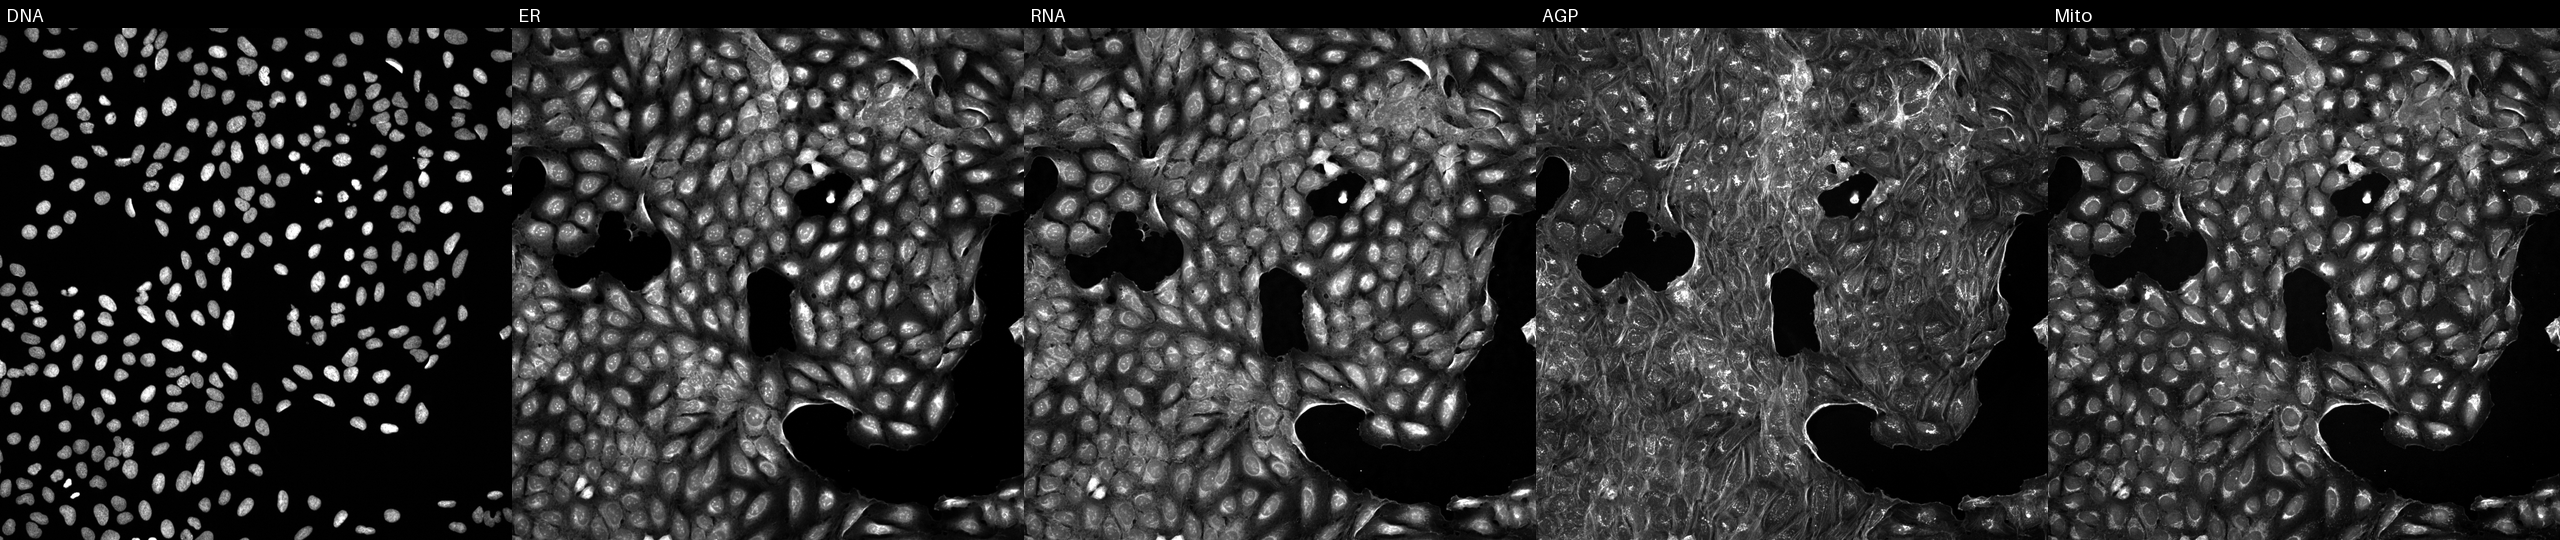
Five-channel Cell Painting image of U2OS cells exposed to a small-molecule compound (InChIKey LBFDRXJEFNVMEG-UHFFFAOYSA-N) [SMILES: COc1ccc(S(=O)(=O)N(C)C)cc1NC(=O)c1cc2c(c(OC)c1)OC(C)C2]. Channels (left→right): DNA (nuclei); ER (endoplasmic reticulum); RNA (nucleoli and cytoplasmic RNA); AGP (actin cytoskeleton, Golgi, and plasma membrane); Mito (mitochondria).